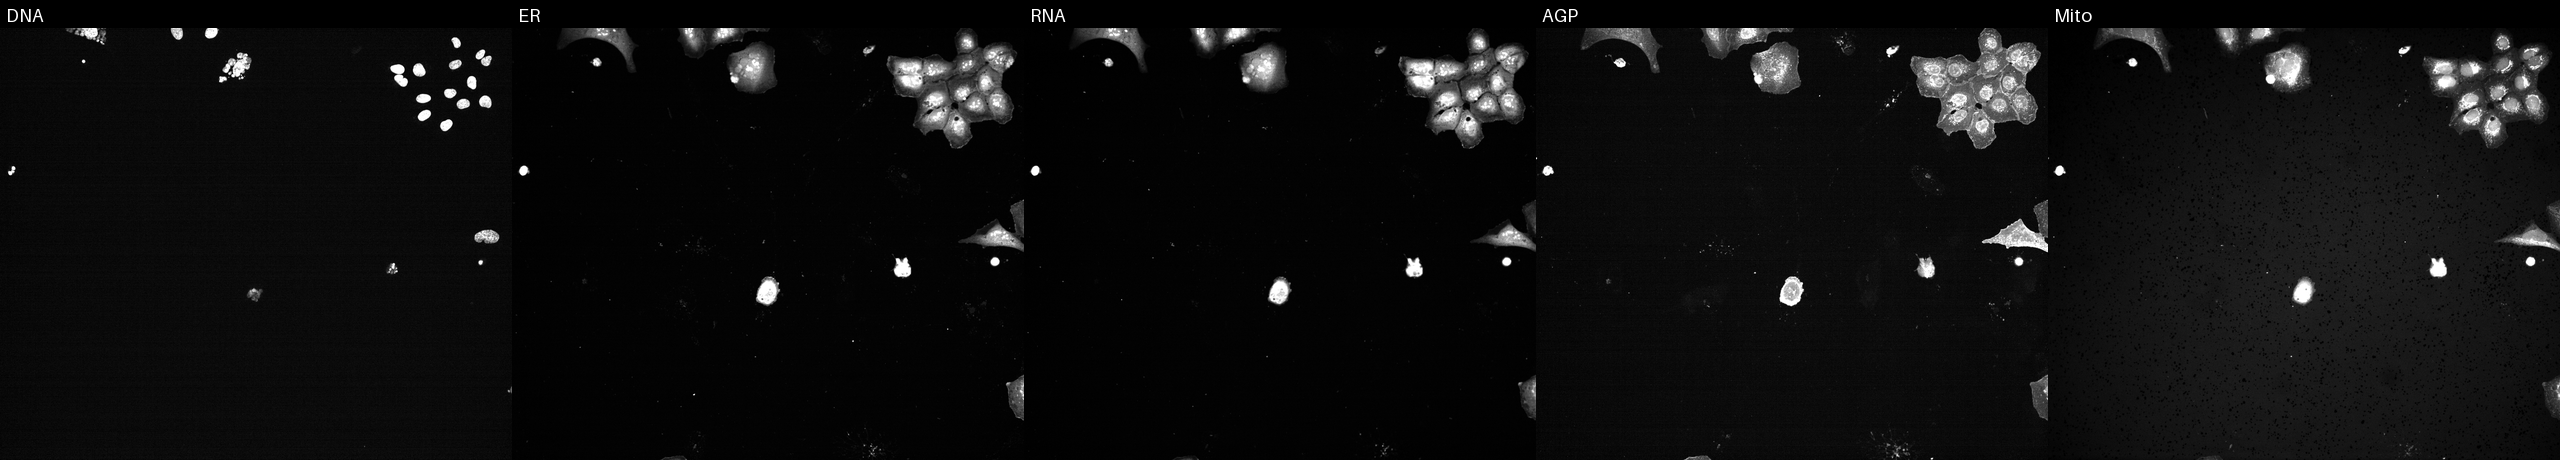
High-content fluorescence microscopy (Cell Painting). Cell line: U2OS. Perturbation: with PLK1 knocked out by CRISPR (positive control). The five panels, left to right, show DNA (nuclei); ER (endoplasmic reticulum); RNA (nucleoli and cytoplasmic RNA); AGP (actin cytoskeleton, Golgi, and plasma membrane); Mito (mitochondria). Source 13, plate CP-CC9-R1-02, well A23.